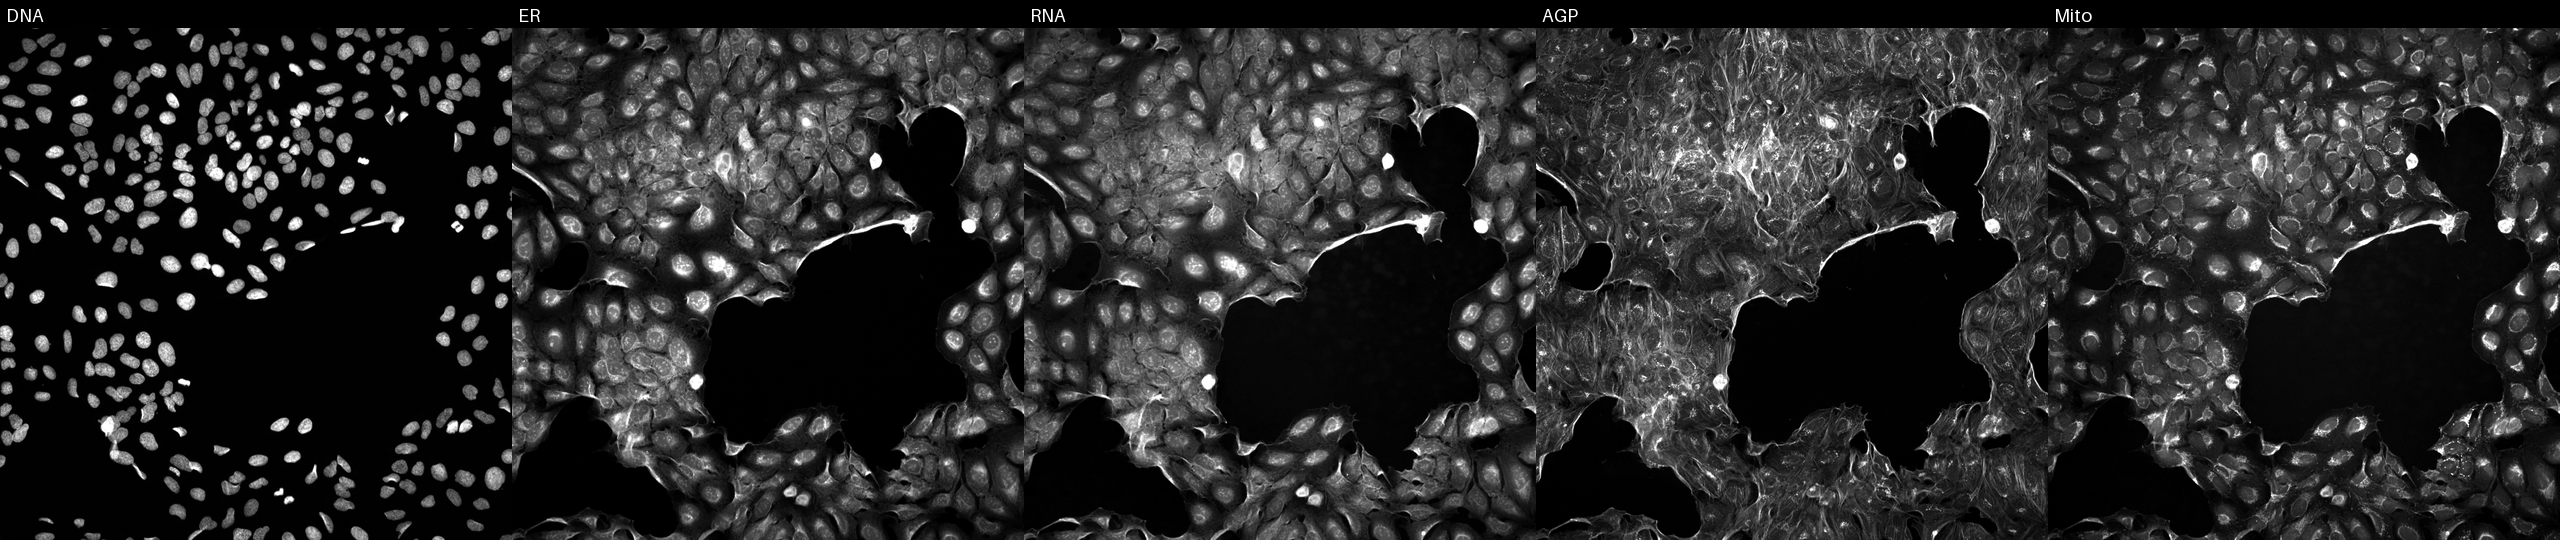
U2OS cells, Cell Painting assay, treated with DMSO vehicle only (negative control). The five panels, left to right, show DNA, ER, RNA, AGP, and Mito. Each panel is percentile-stretched 16-bit fluorescence.